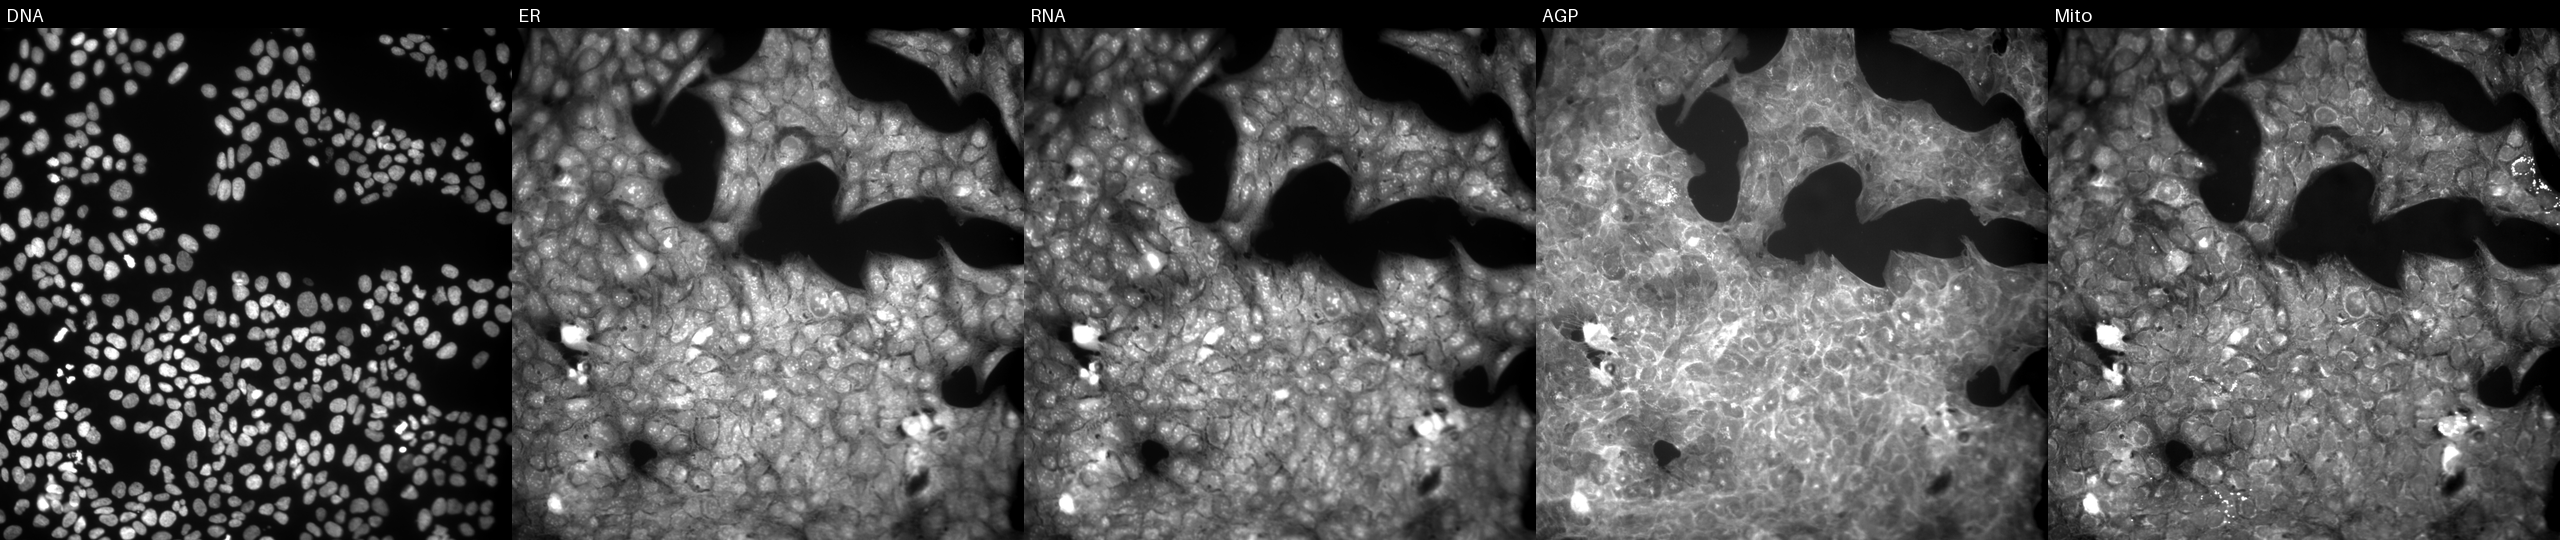
High-content fluorescence microscopy (Cell Painting). Cell line: U2OS. Perturbation: exposed to a small-molecule compound (InChIKey IBCXZJCWDGCXQT-UHFFFAOYSA-N). Channels (left→right): DNA, ER, RNA, AGP, and Mito.